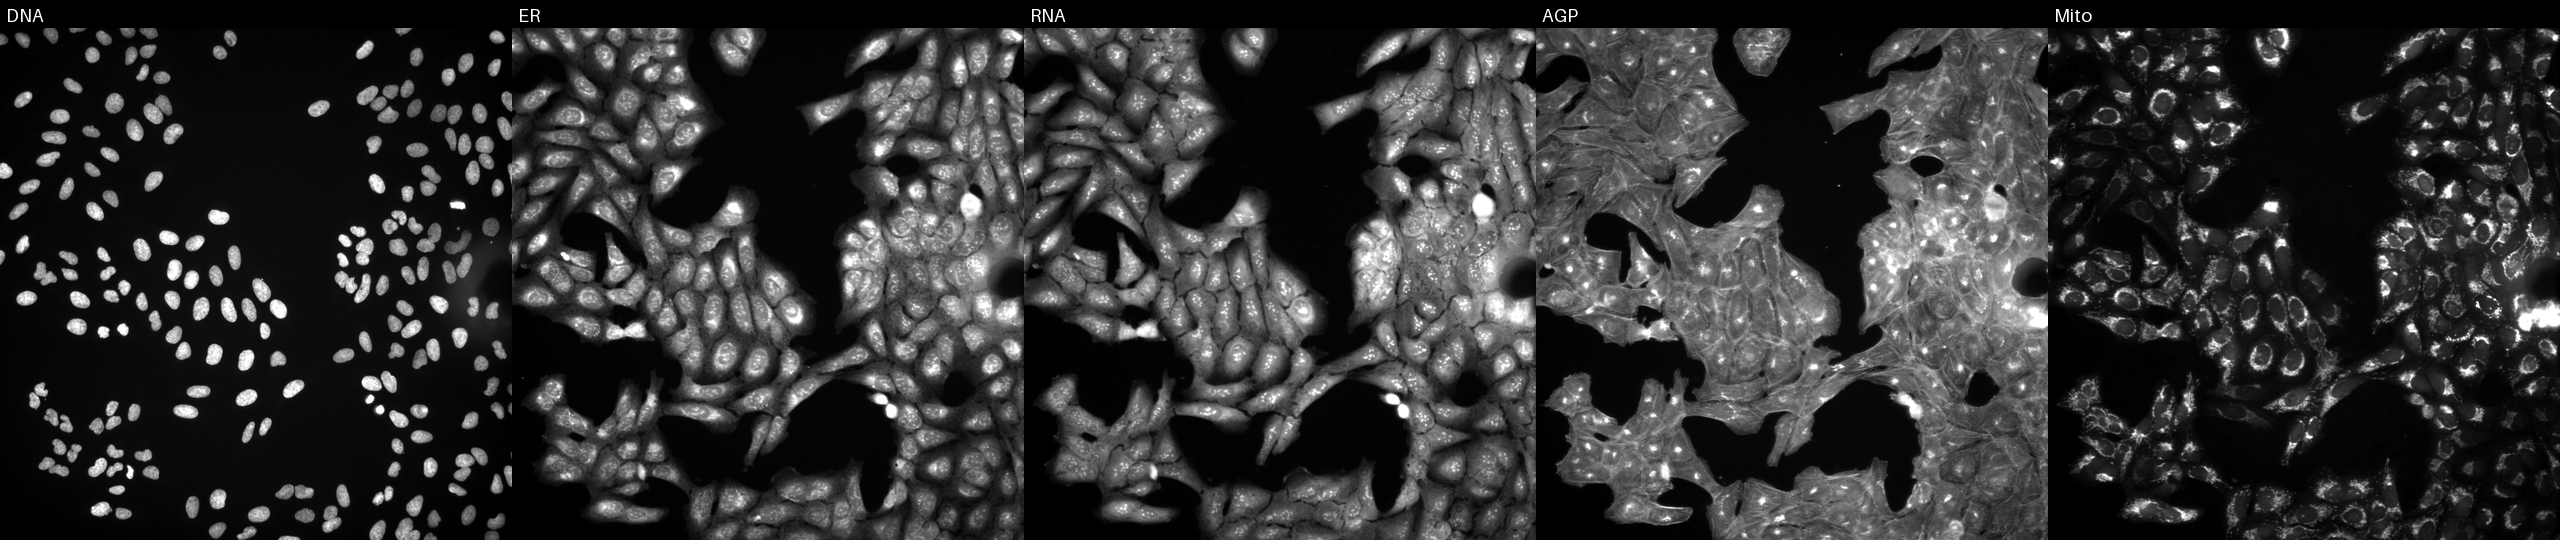
Five-channel Cell Painting image of U2OS cells treated with a small-molecule compound (InChIKey KSCFJBIXMNOVSH-UHFFFAOYSA-N) [SMILES: Cn1c(=O)c2c(ncn2CC(O)CO)n(C)c1=O]. The five panels, left to right, show Hoechst 33342, concanavalin A, SYTO 14, phalloidin and WGA, MitoTracker.